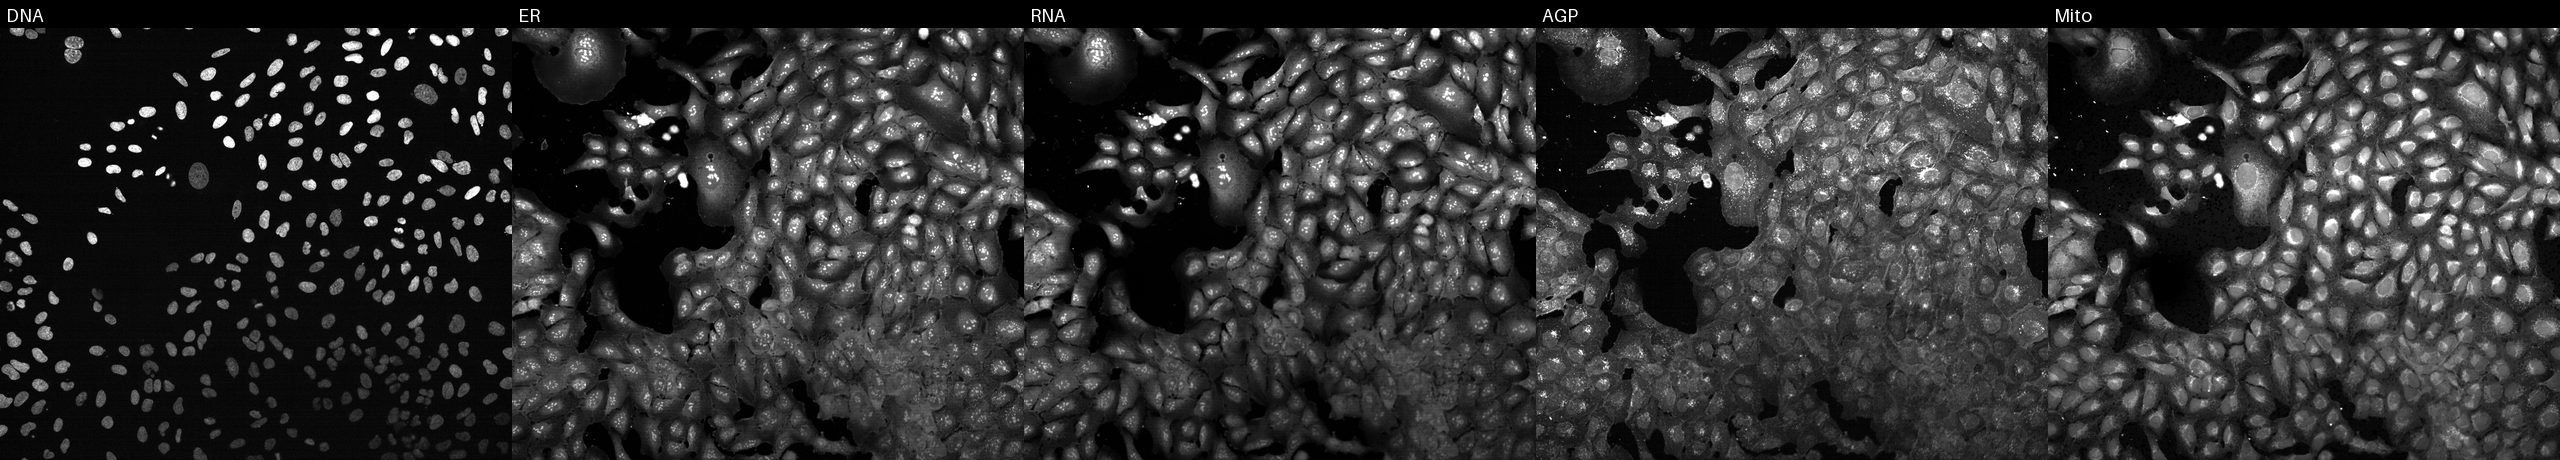
This image strip shows the five Cell Painting channels for a single field of U2OS cells following CRISPR knockout of SAMD4A. Channels (left→right): DNA (nuclei); ER (endoplasmic reticulum); RNA (nucleoli and cytoplasmic RNA); AGP (actin cytoskeleton, Golgi, and plasma membrane); Mito (mitochondria).